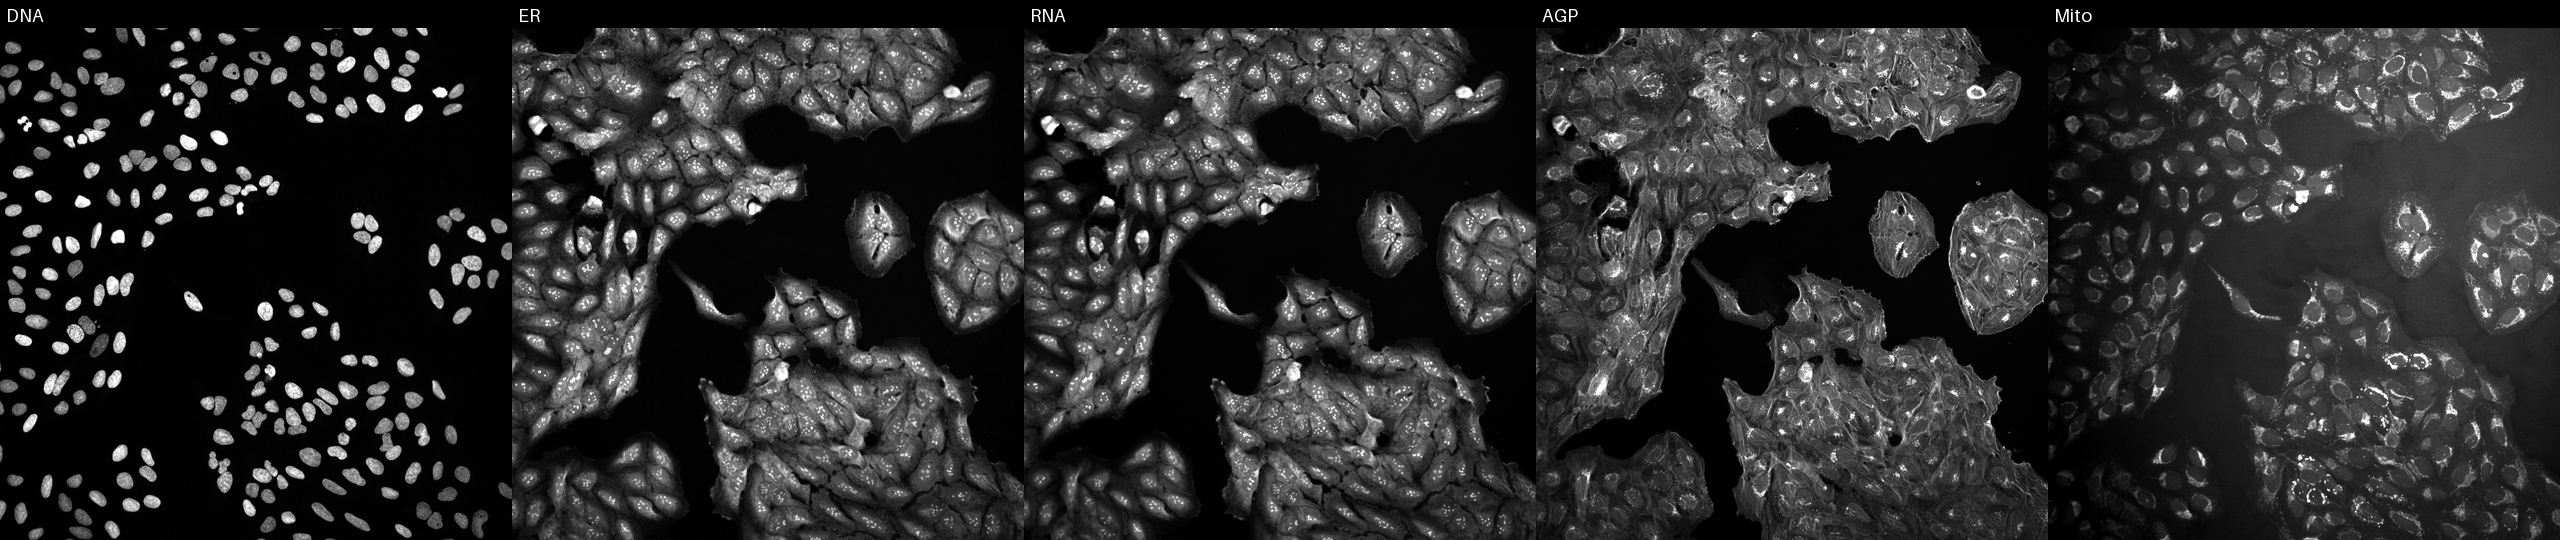
JUMP Cell Painting — COMPOUND plate. U2OS cells treated with a small-molecule compound (JUMP id JCP2022_096624). Panels show, left to right, DNA (nuclei); ER (endoplasmic reticulum); RNA (nucleoli and cytoplasmic RNA); AGP (actin cytoskeleton, Golgi, and plasma membrane); Mito (mitochondria).